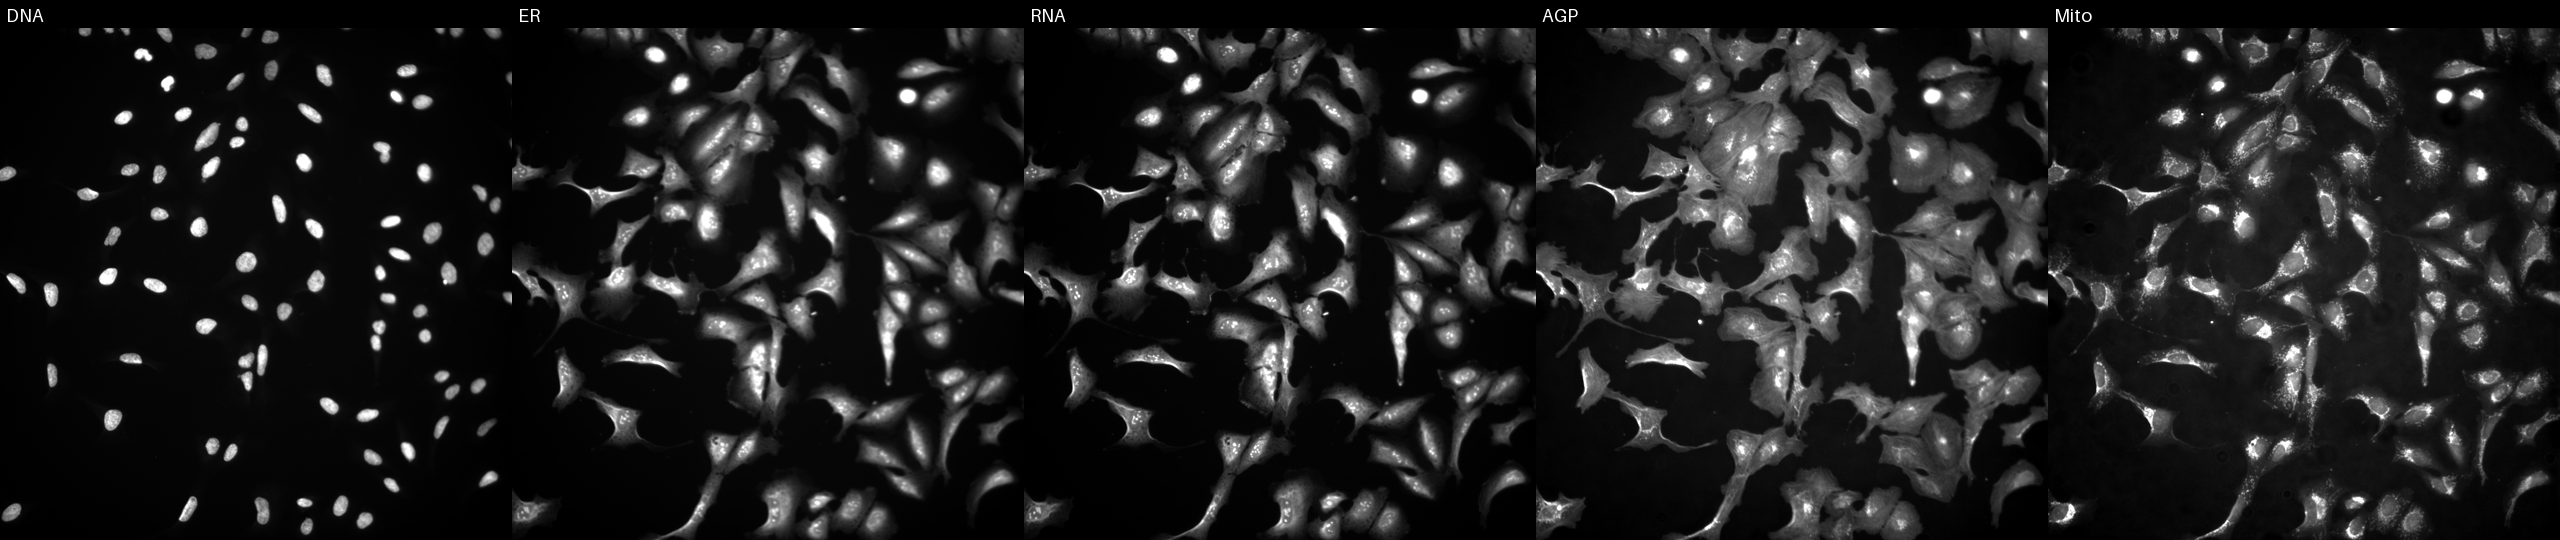
JUMP Cell Painting — ORF plate. U2OS cells transduced with an ORF construct for PWP1. Channels (left→right): DNA (nuclei); ER (endoplasmic reticulum); RNA (nucleoli and cytoplasmic RNA); AGP (actin cytoskeleton, Golgi, and plasma membrane); Mito (mitochondria).